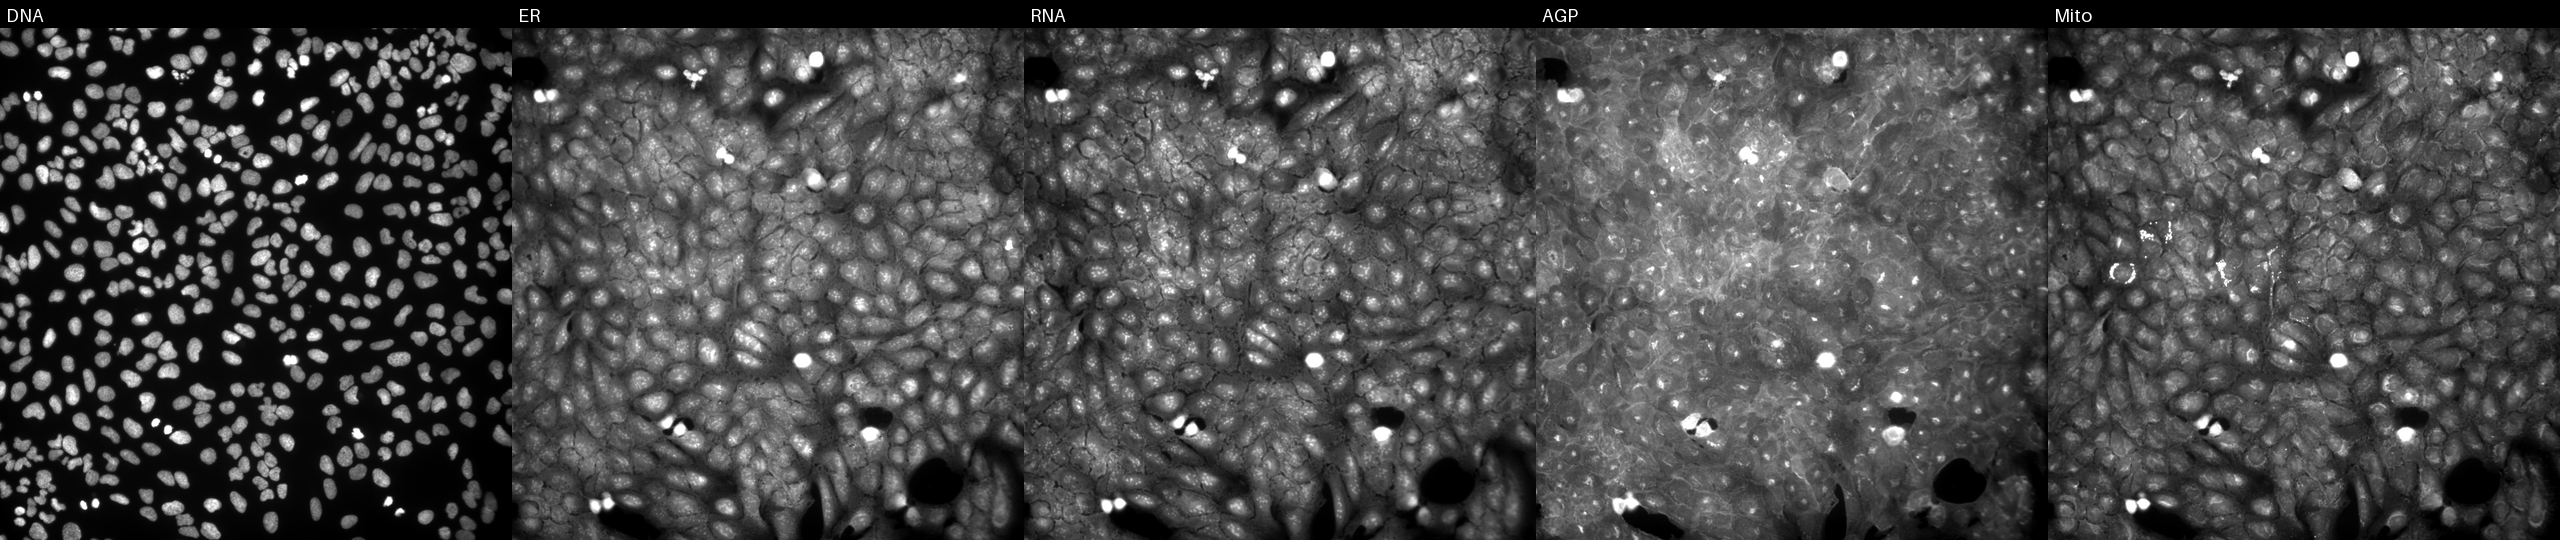
High-content fluorescence microscopy (Cell Painting). Cell line: U2OS. Perturbation: perturbed with a small-molecule compound. From left to right: DNA, ER, RNA, AGP, and Mito.